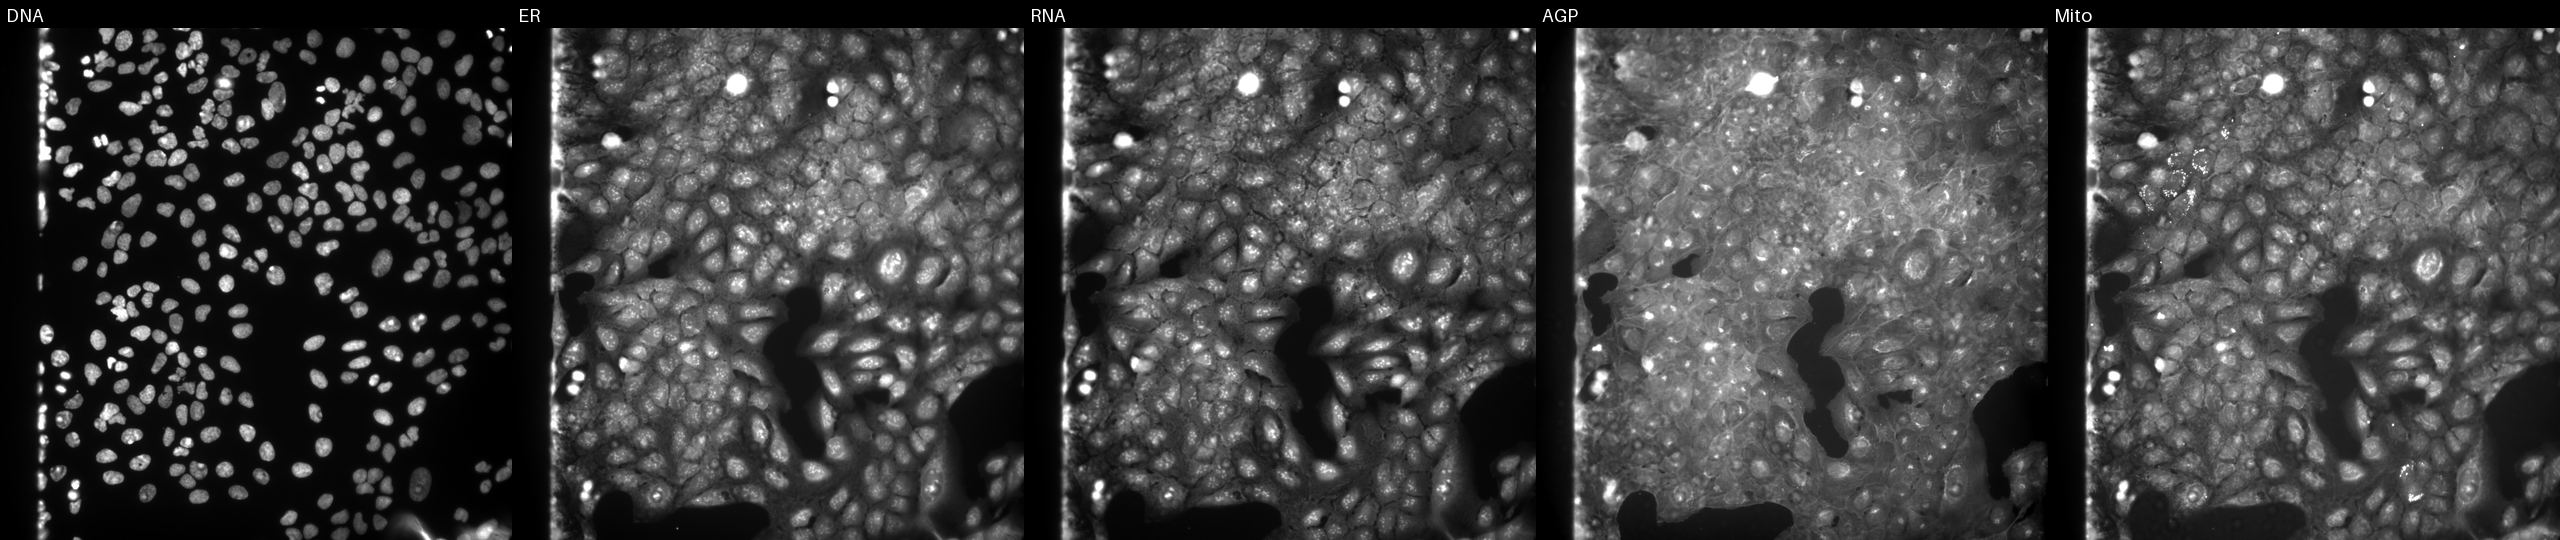
Five-channel Cell Painting image of U2OS cells exposed to a small-molecule compound (InChIKey IIKLBCXHIZWDEG-UHFFFAOYSA-N) (JUMP id JCP2022_035258). Channels (left→right): DNA, ER, RNA, AGP, and Mito. Source 9, plate GR00003382, well C05.